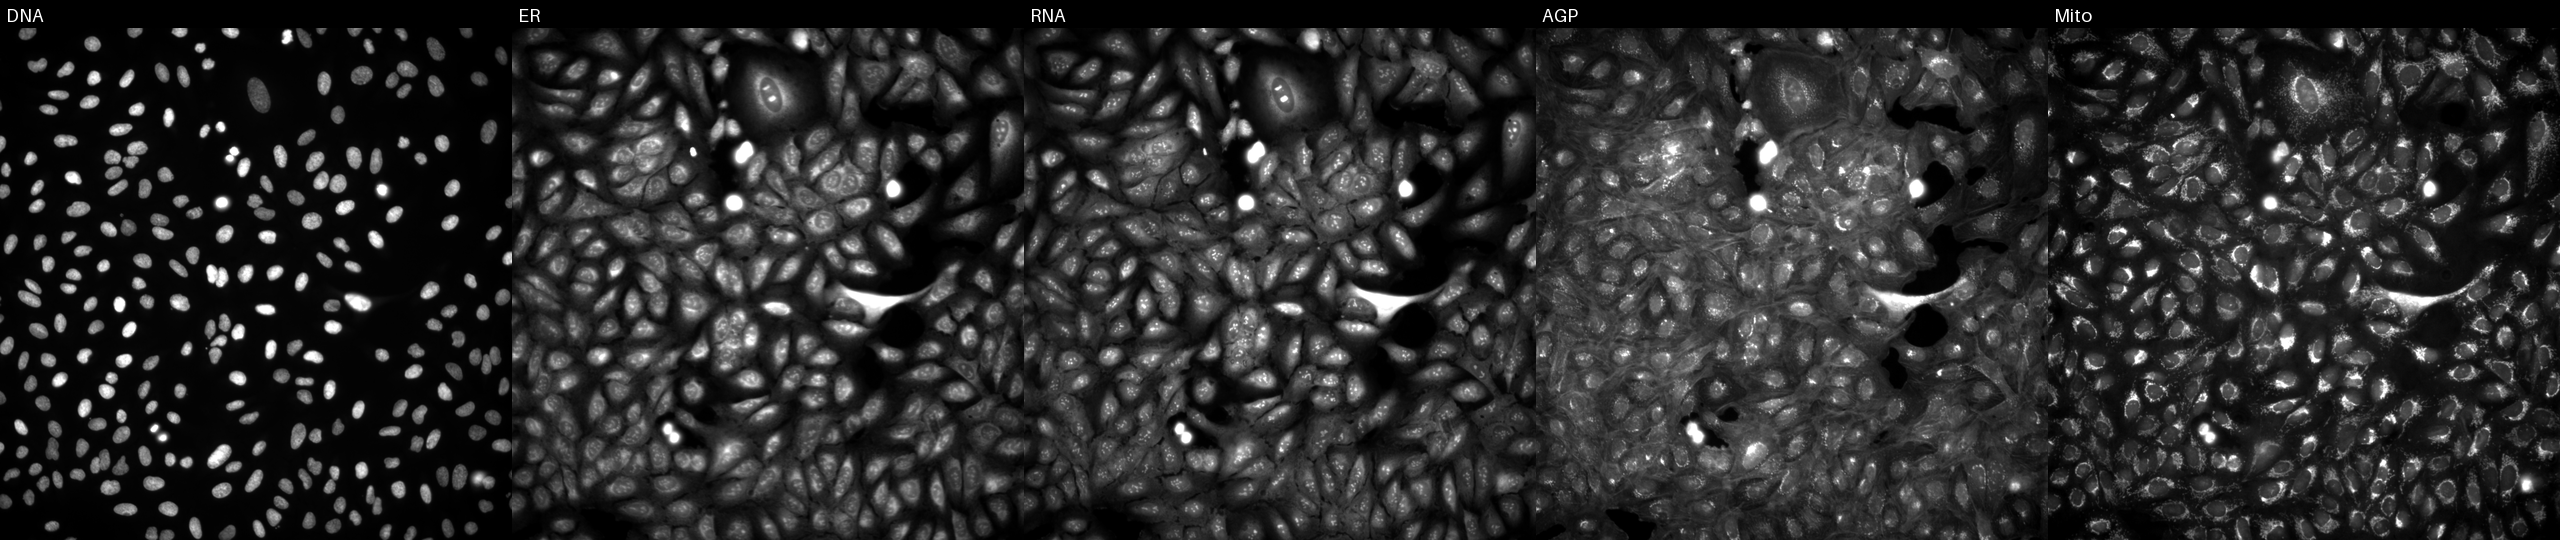
JUMP Cell Painting — ORF plate. U2OS cells in an empty control well (no perturbation). From left to right: DNA (nuclei); ER (endoplasmic reticulum); RNA (nucleoli and cytoplasmic RNA); AGP (actin cytoskeleton, Golgi, and plasma membrane); Mito (mitochondria). Source 4, plate BR00124793, well P12.